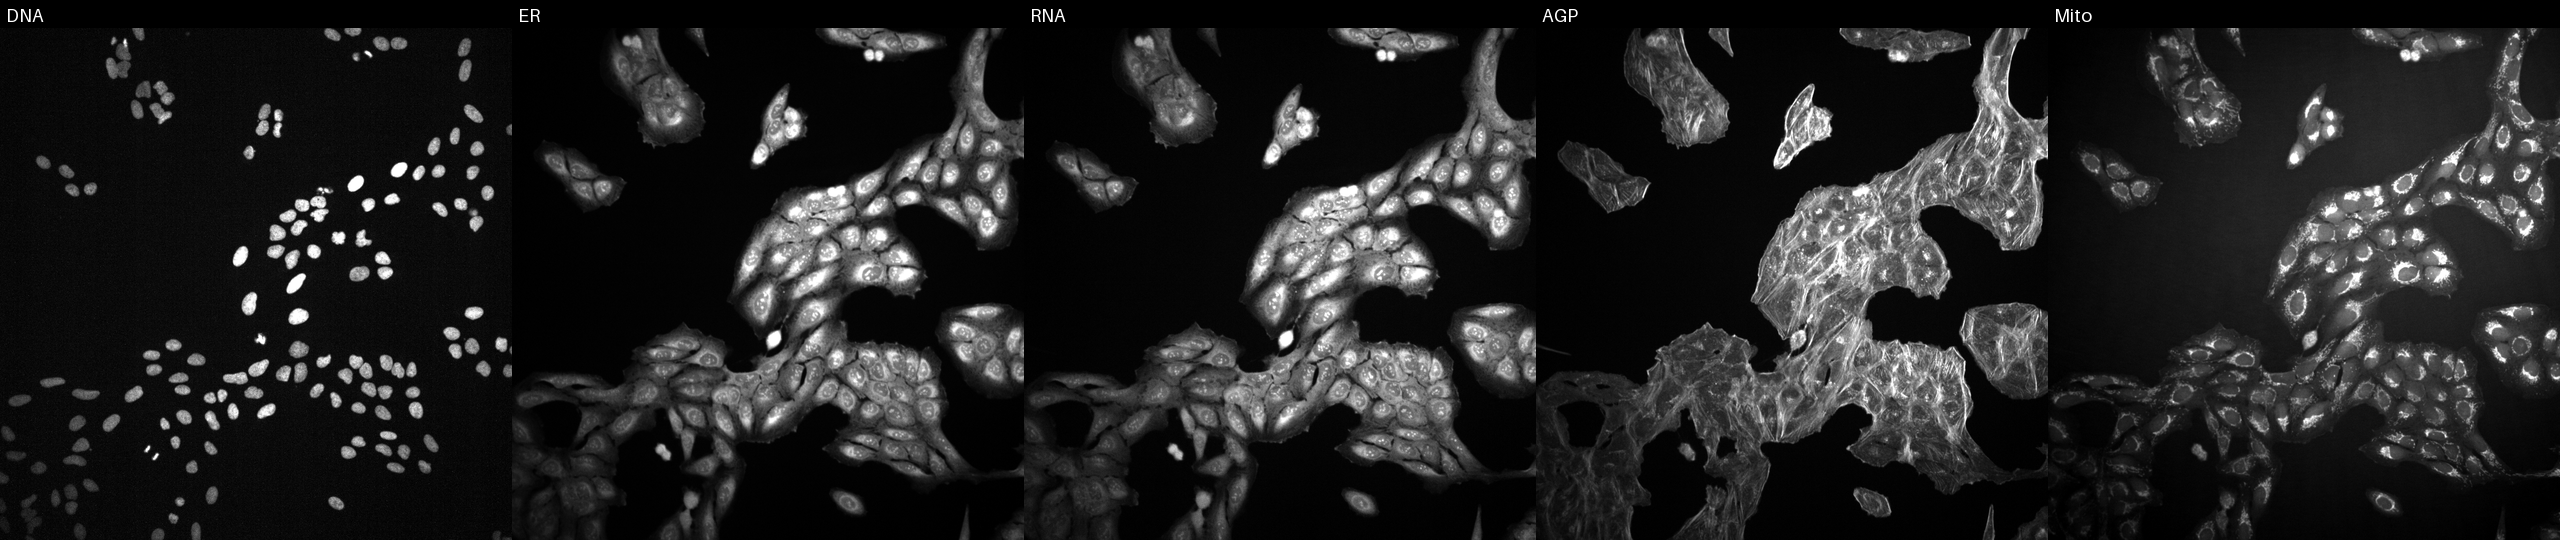
U2OS cells, Cell Painting assay, treated with DMSO vehicle only (negative control) (JUMP id JCP2022_033924). From left to right: DNA, ER, RNA, AGP, and Mito. Each panel is percentile-stretched 16-bit fluorescence. Source 2, plate 1053597936, well H06.